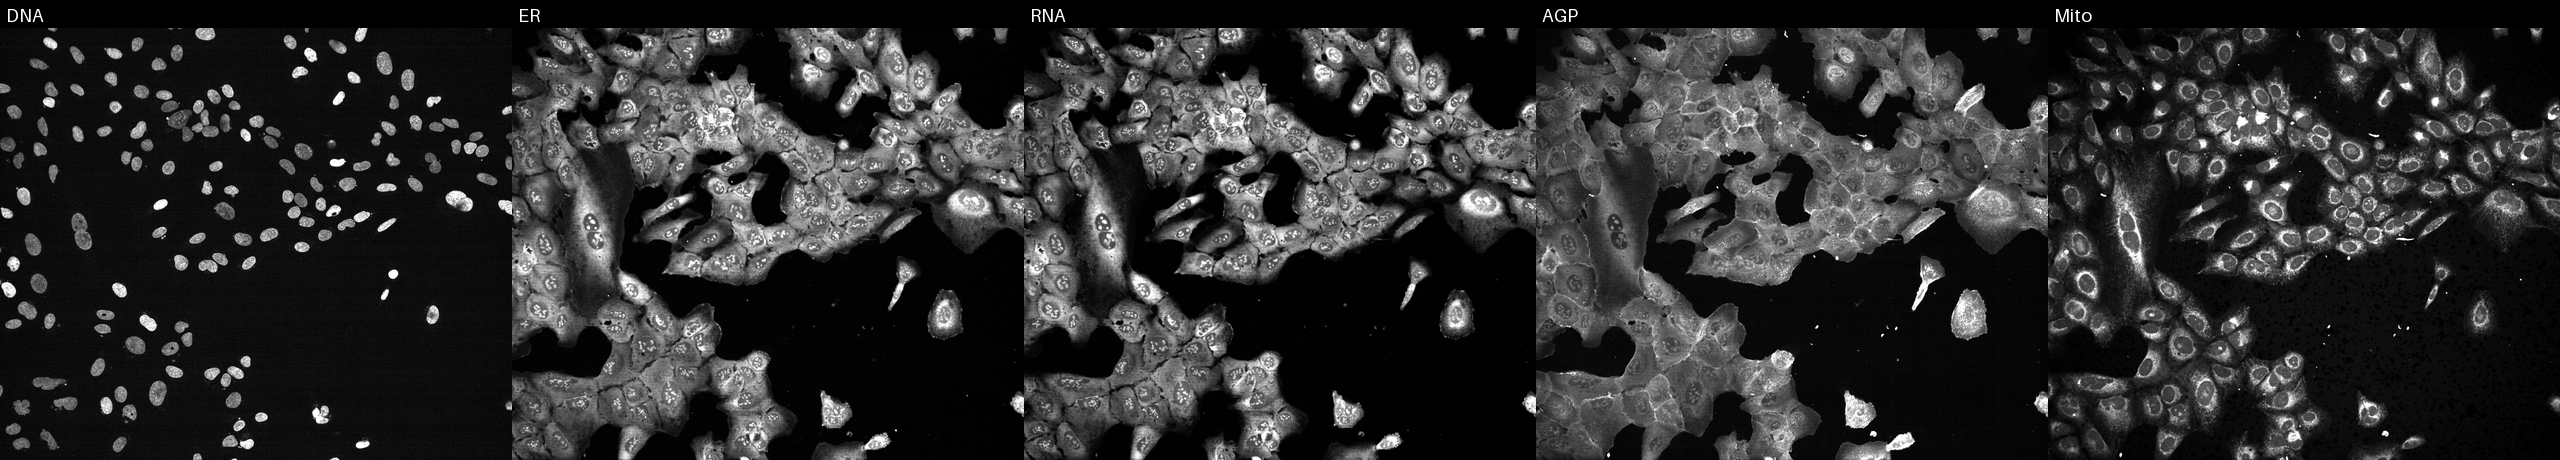
JUMP Cell Painting — CRISPR plate. U2OS cells with EIF2S2 knocked out by CRISPR. Panels show, left to right, Hoechst 33342, concanavalin A, SYTO 14, phalloidin and WGA, MitoTracker.